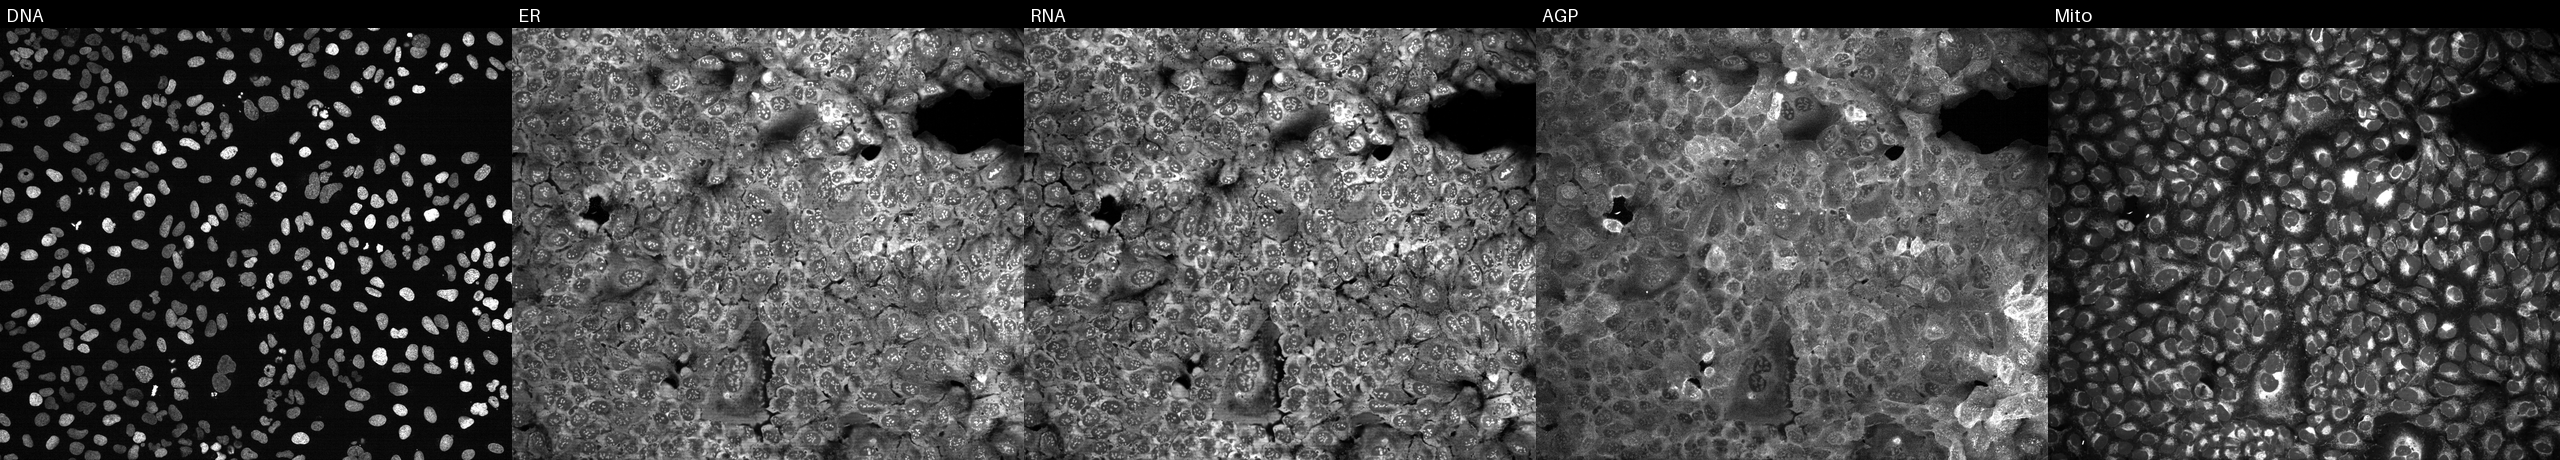
The five panels, left to right, show Hoechst 33342, concanavalin A, SYTO 14, phalloidin and WGA, MitoTracker. U2OS osteosarcoma cells following CRISPR knockout of GLS2 (JUMP id JCP2022_802737). Cell Painting assay, JUMP-CP dataset.